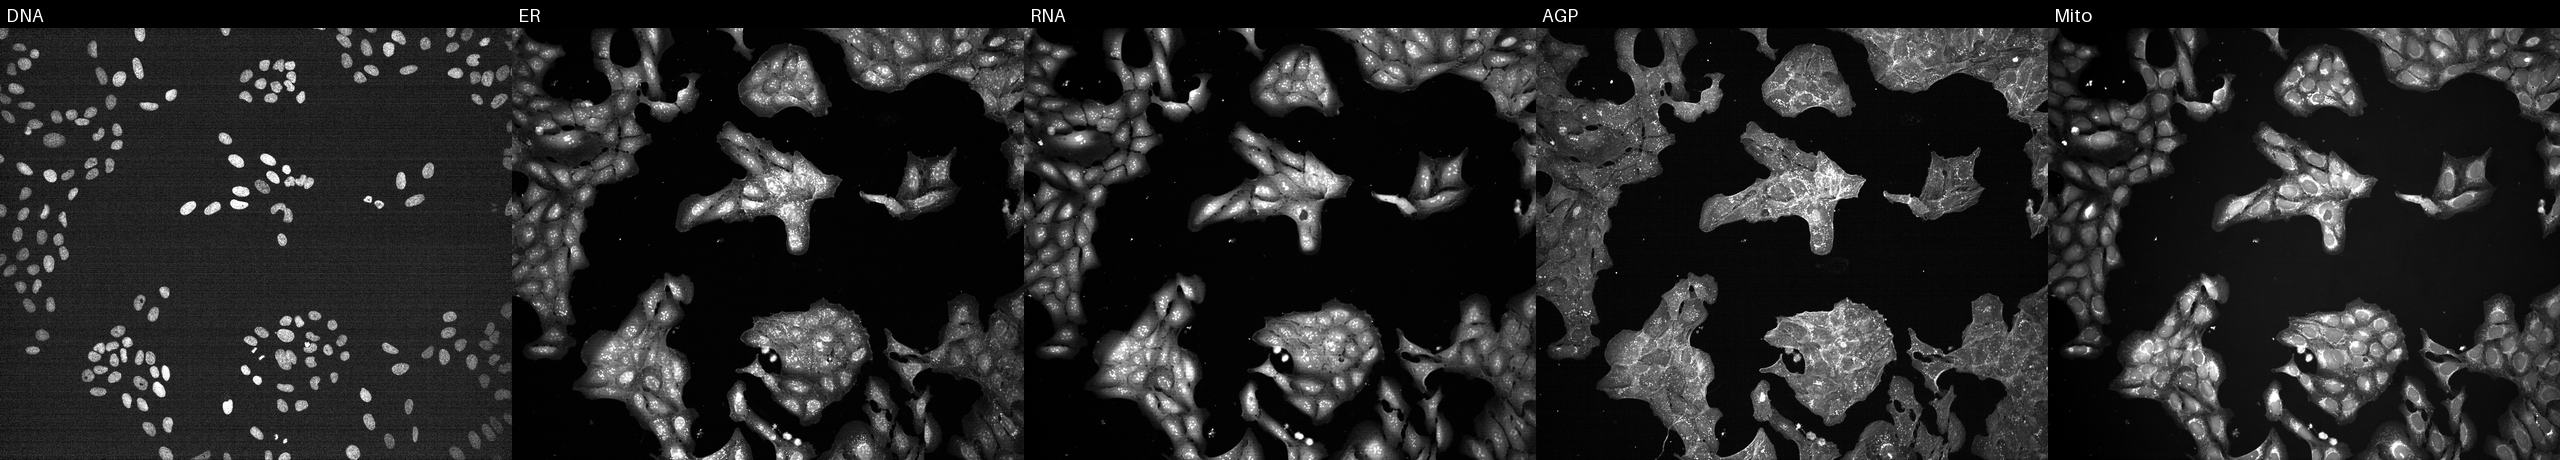
U2OS cells, Cell Painting assay, treated with a small-molecule compound. Panels show, left to right, DNA, ER, RNA, AGP, and Mito. Each panel is percentile-stretched 16-bit fluorescence. Source 7, plate CP1-SC1-25, well L20.